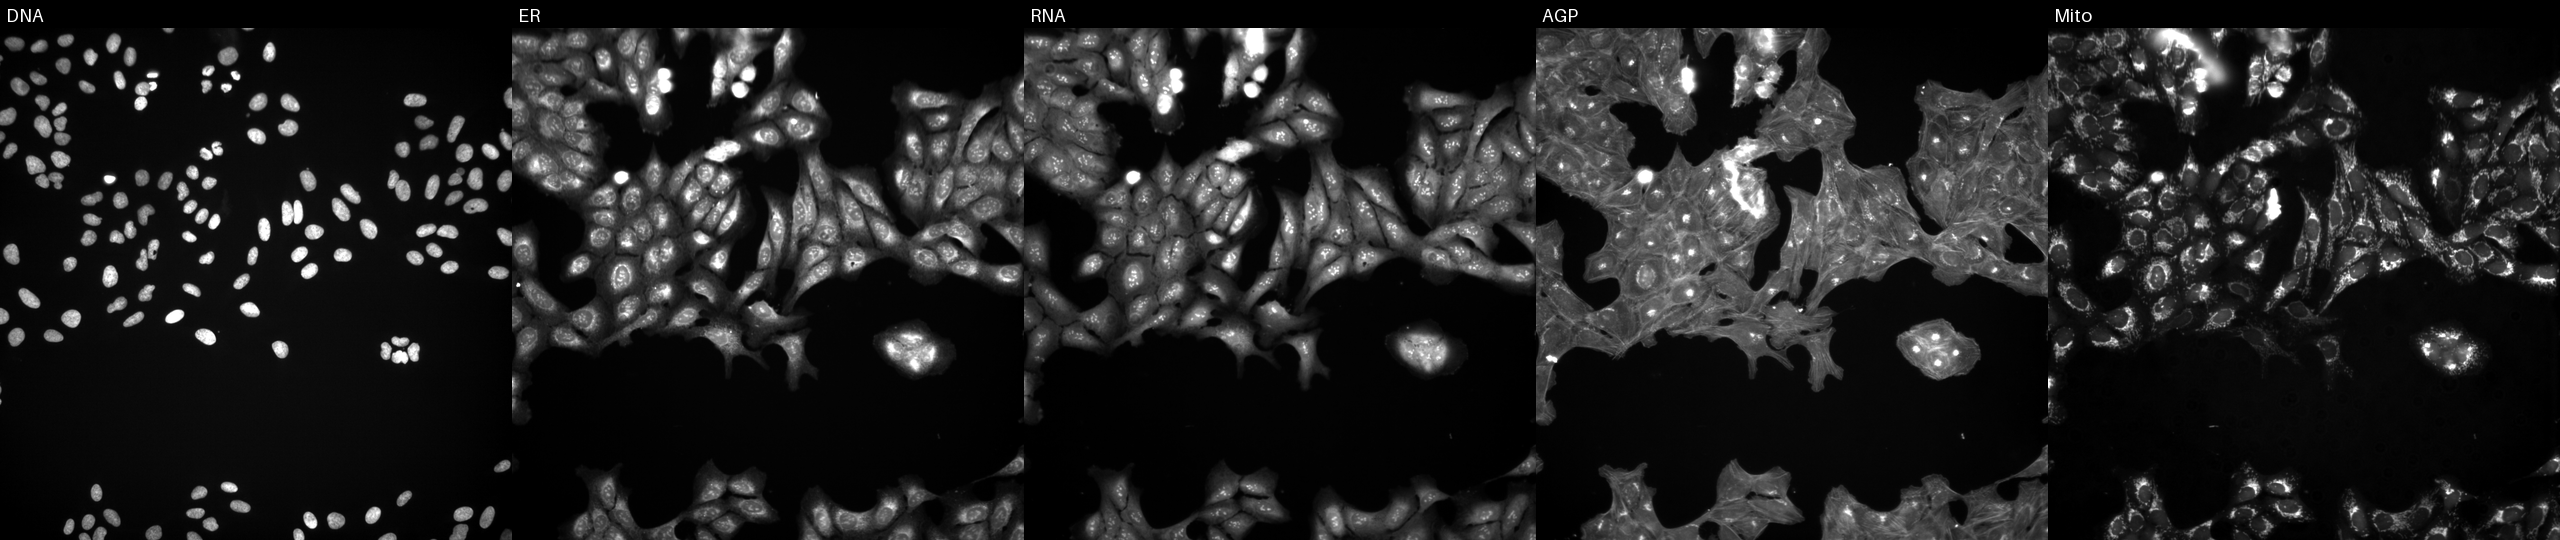
Channels (left→right): DNA, ER, RNA, AGP, and Mito. U2OS osteosarcoma cells perturbed with a small-molecule compound (InChIKey XEYBRNLFEZDVAW-UHFFFAOYSA-N) [SMILES: CCCCCC(O)C=CC1C(O)CC(=O)C1CC=CCCCC(=O)O]. Cell Painting assay, JUMP-CP dataset.